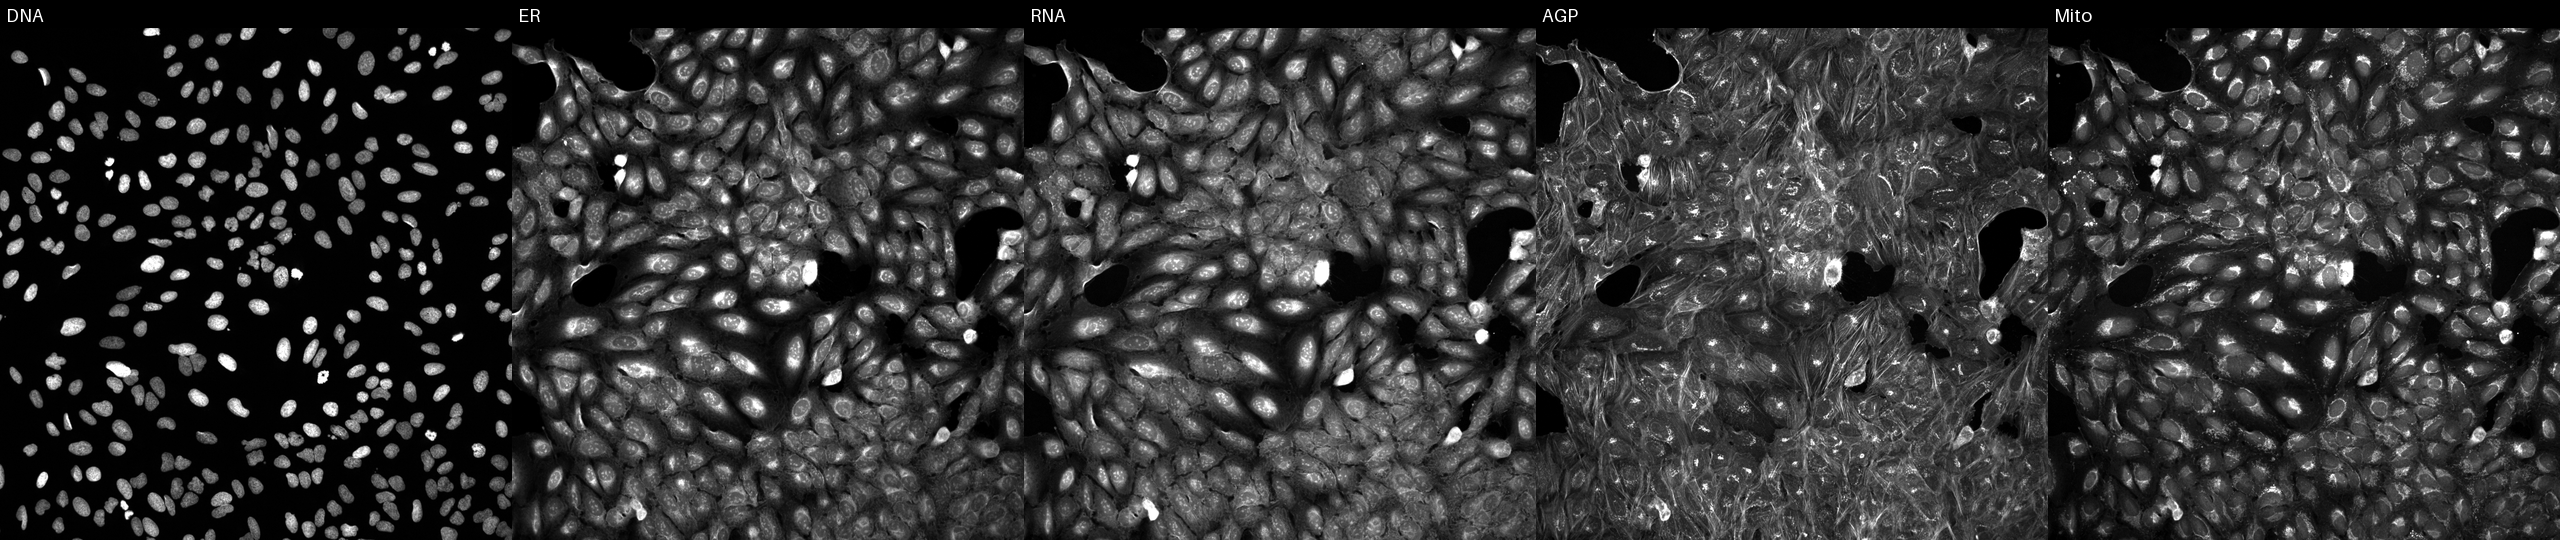
Five-channel Cell Painting image of U2OS cells exposed to a small-molecule compound (JUMP id JCP2022_116437). The five panels, left to right, show DNA, ER, RNA, AGP, and Mito.